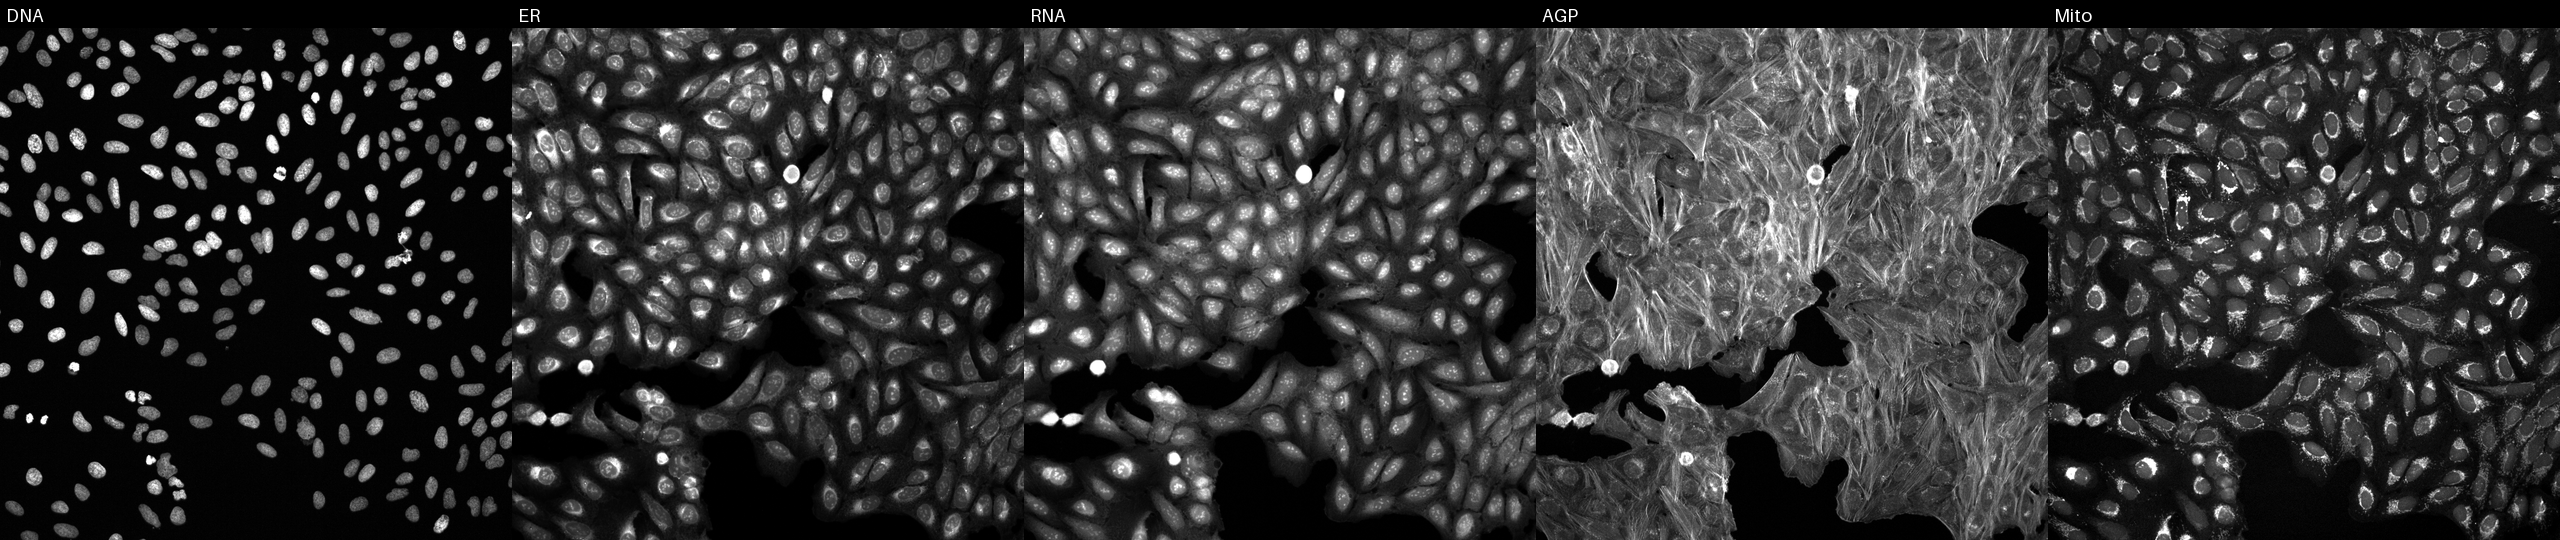
U2OS cells, Cell Painting assay, exposed to a small-molecule compound (InChIKey LPAHKJMGDSJDRG-UHFFFAOYSA-N) (JUMP id JCP2022_050830). The five panels, left to right, show DNA (nuclei); ER (endoplasmic reticulum); RNA (nucleoli and cytoplasmic RNA); AGP (actin cytoskeleton, Golgi, and plasma membrane); Mito (mitochondria). Each panel is percentile-stretched 16-bit fluorescence. Source 6, plate 110000293081, well F09.